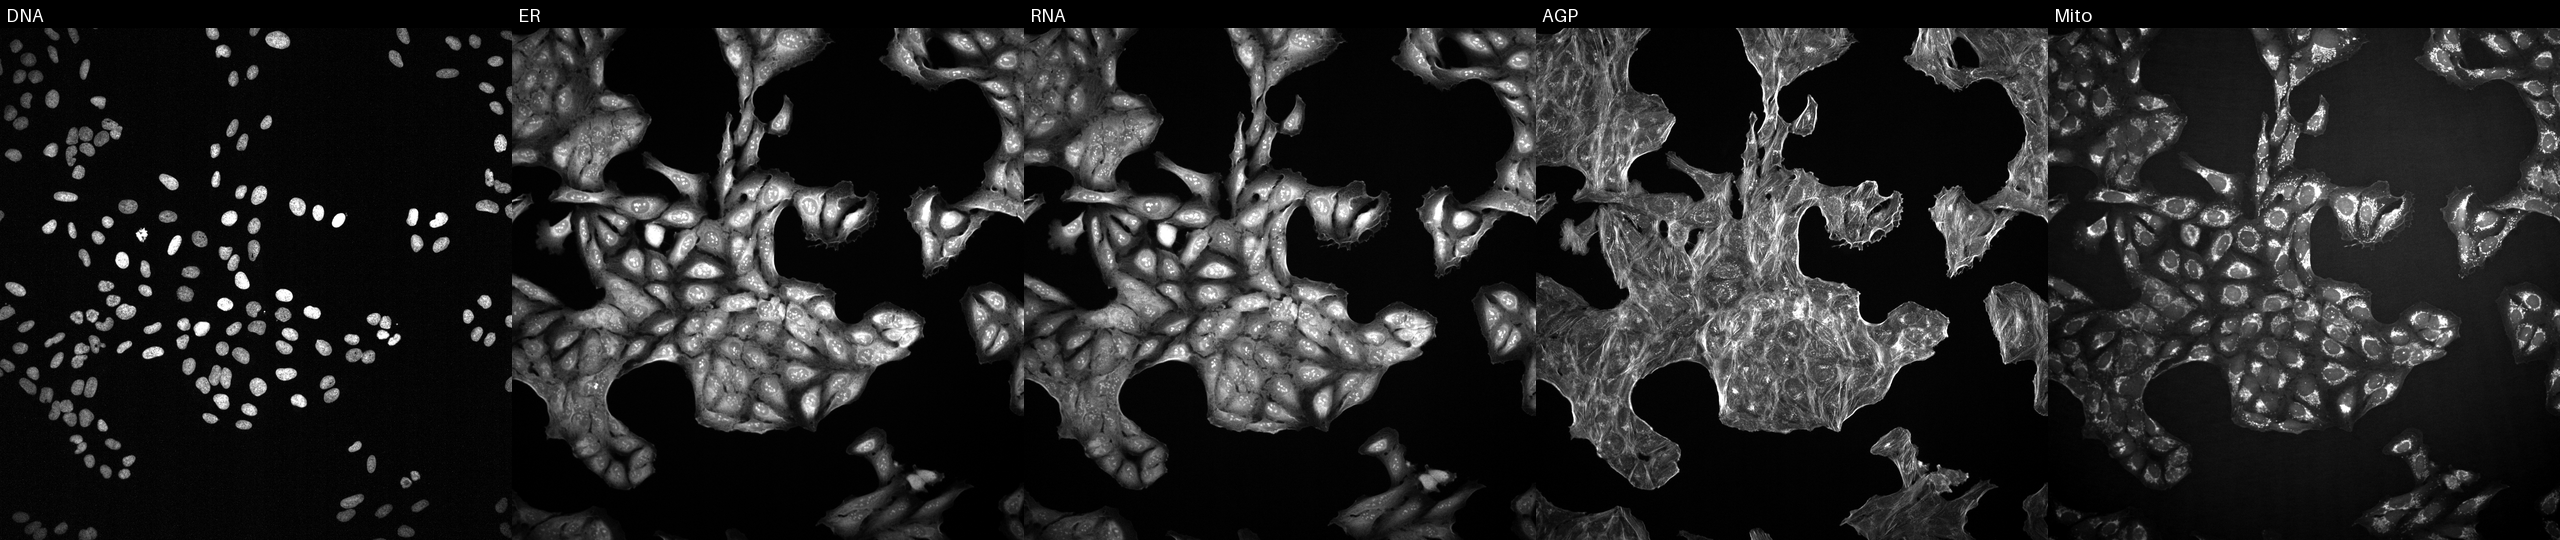
This image strip shows the five Cell Painting channels for a single field of U2OS cells treated with a small-molecule compound (JUMP id JCP2022_069491). The five panels, left to right, show Hoechst 33342, concanavalin A, SYTO 14, phalloidin and WGA, MitoTracker. Source 2, plate 1053600674, well L04.